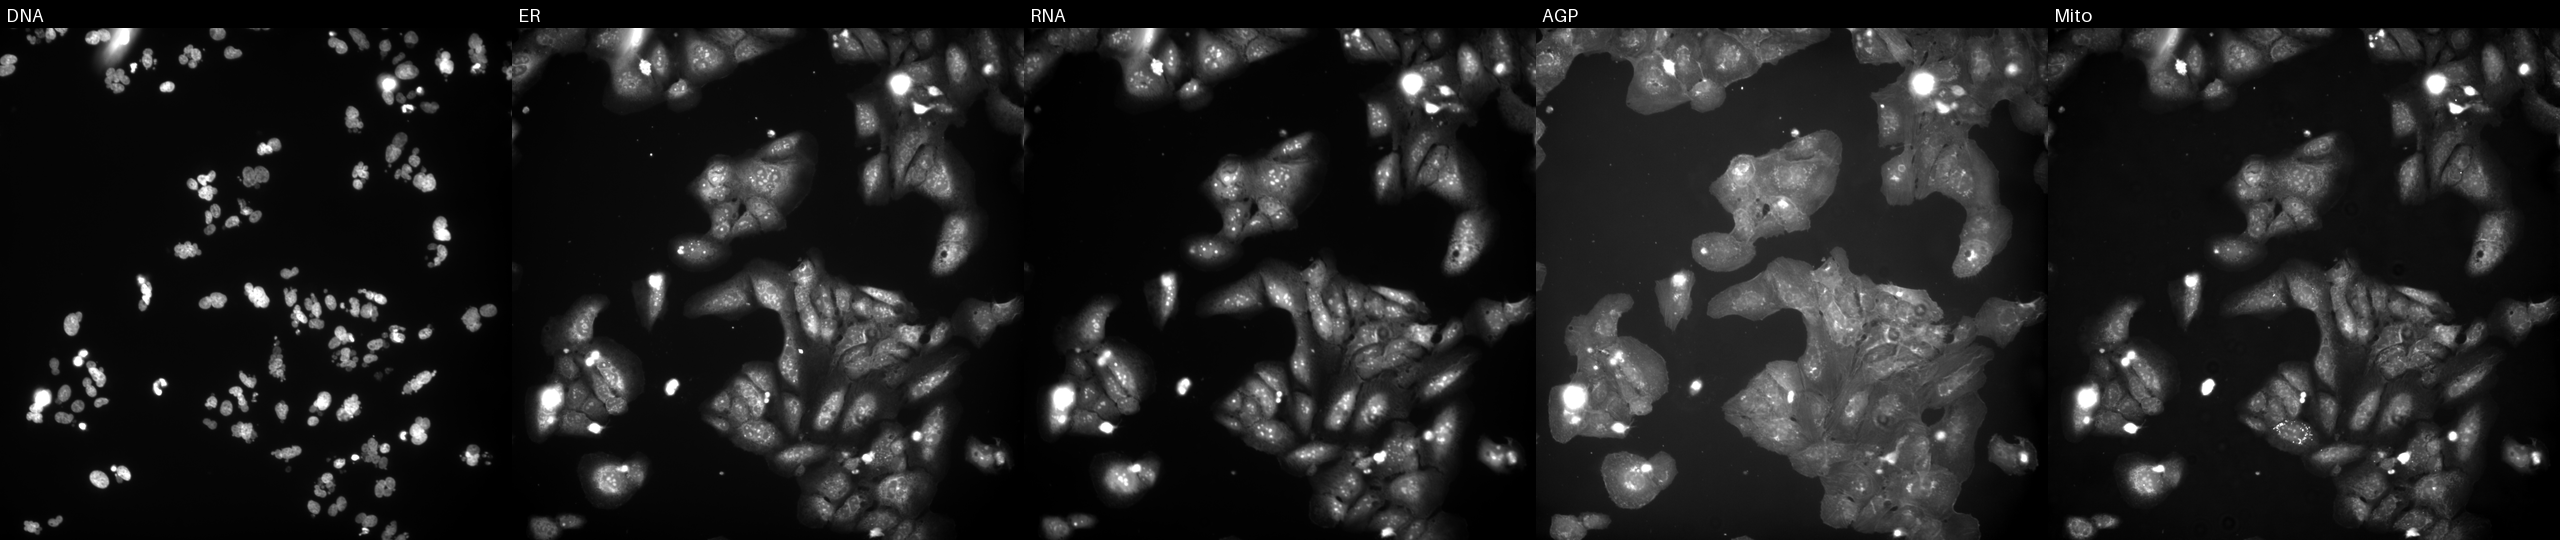
Five-channel Cell Painting image of U2OS cells perturbed with a small-molecule compound (InChIKey QVLJKZVKALSWTG-UHFFFAOYSA-N) (JUMP id JCP2022_076134). From left to right: DNA, ER, RNA, AGP, and Mito.